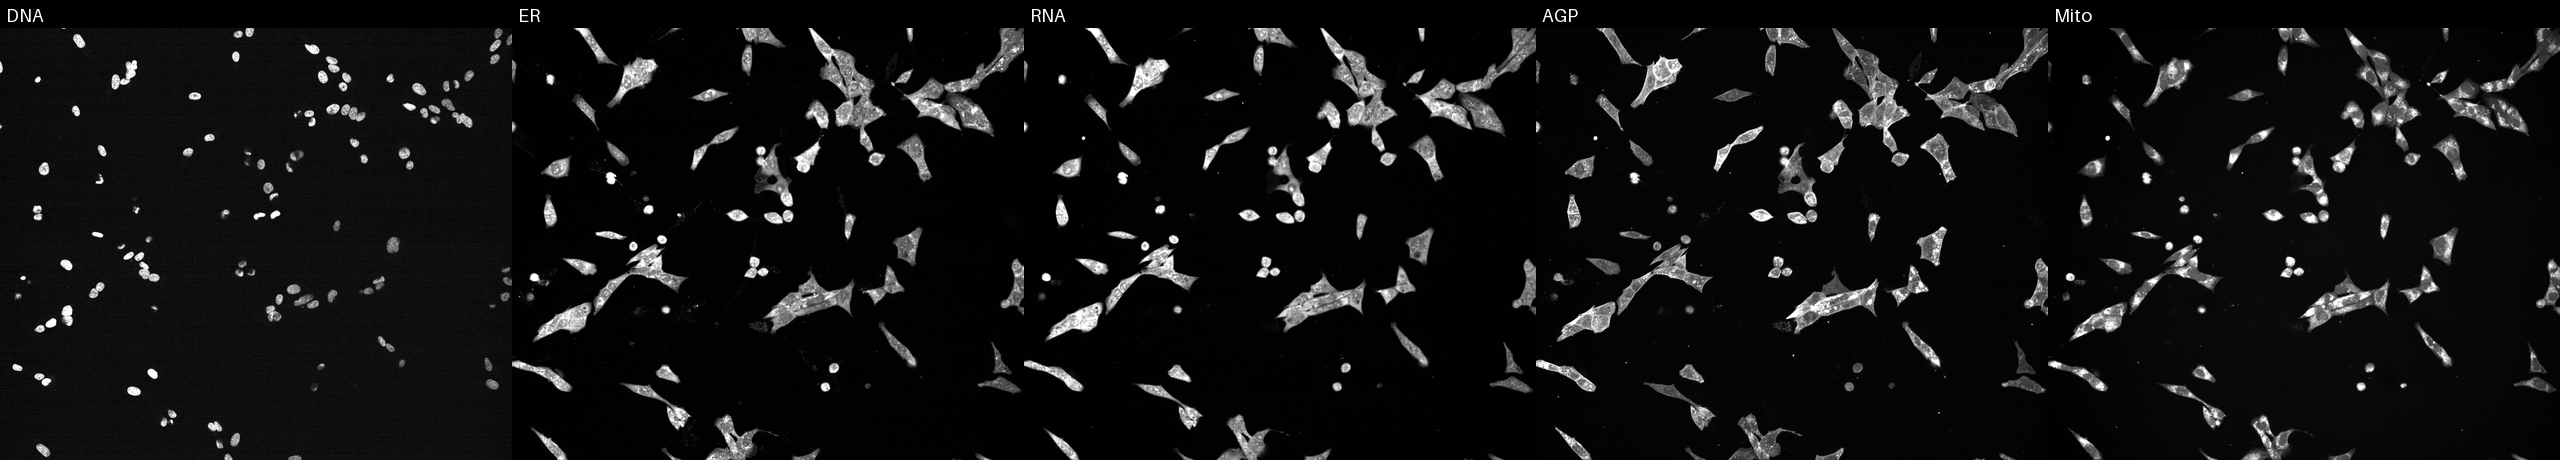
High-content fluorescence microscopy (Cell Painting). Cell line: U2OS. Perturbation: treated with a small-molecule compound [SMILES: CCCCc1nc(-c2ccc(OCCCN(CC)CC)cc2)cn1-c1ccc(Oc2ccc(Cl)cc2)cc1] (JUMP id JCP2022_045036). Panels show, left to right, DNA, ER, RNA, AGP, and Mito. Source 7, plate CP3-SC1-25, well E20.